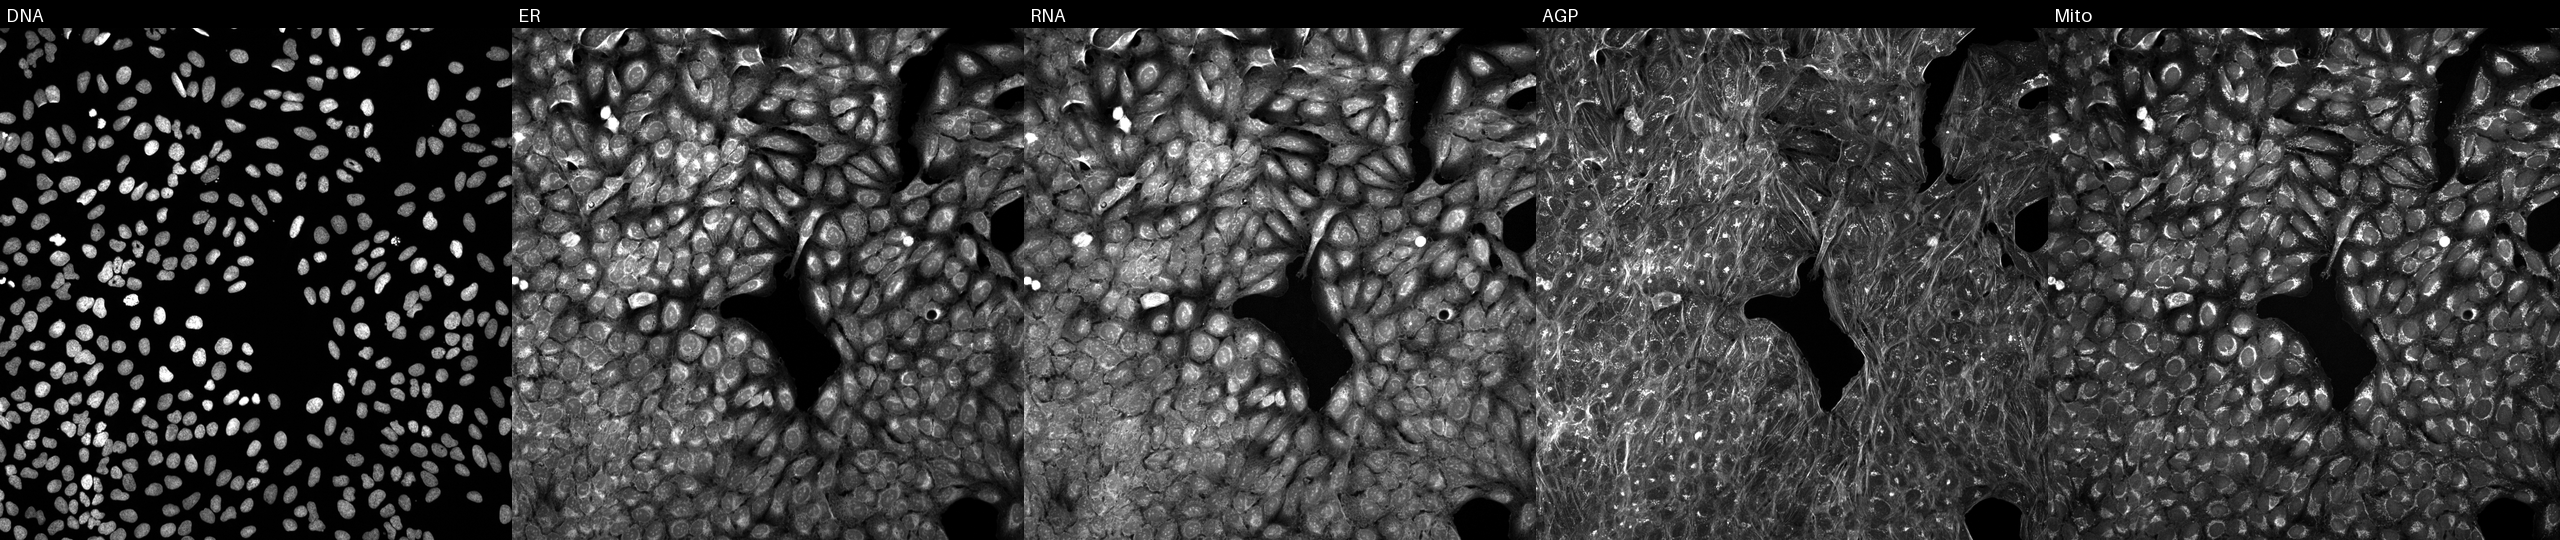
U2OS cells, Cell Painting assay, perturbed with a small-molecule compound (InChIKey VHHVPDKNKPNKHY-UHFFFAOYSA-N) [SMILES: CC(C)C1c2ccc(F)cc2CCC1(CCN(C)CCCc1nc2ccccc2[nH]1)OC(=O)C1CC1]. From left to right: DNA (nuclei); ER (endoplasmic reticulum); RNA (nucleoli and cytoplasmic RNA); AGP (actin cytoskeleton, Golgi, and plasma membrane); Mito (mitochondria). Each panel is percentile-stretched 16-bit fluorescence.